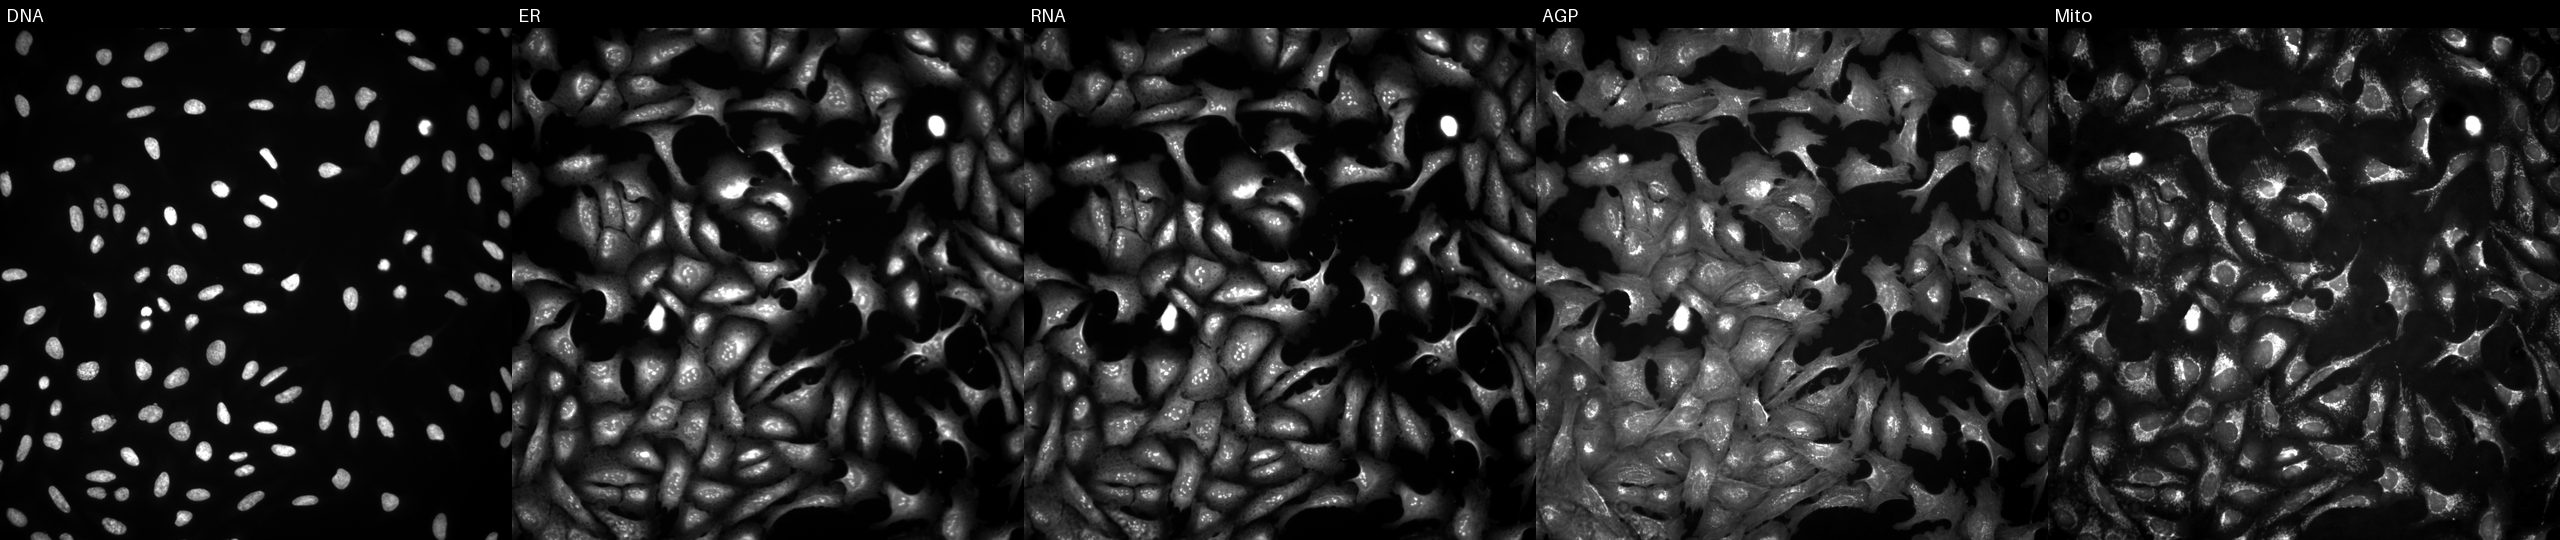
JUMP Cell Painting — ORF plate. U2OS cells in an empty control well (no perturbation) (JUMP id JCP2022_999999). The five panels, left to right, show DNA (nuclei); ER (endoplasmic reticulum); RNA (nucleoli and cytoplasmic RNA); AGP (actin cytoskeleton, Golgi, and plasma membrane); Mito (mitochondria).